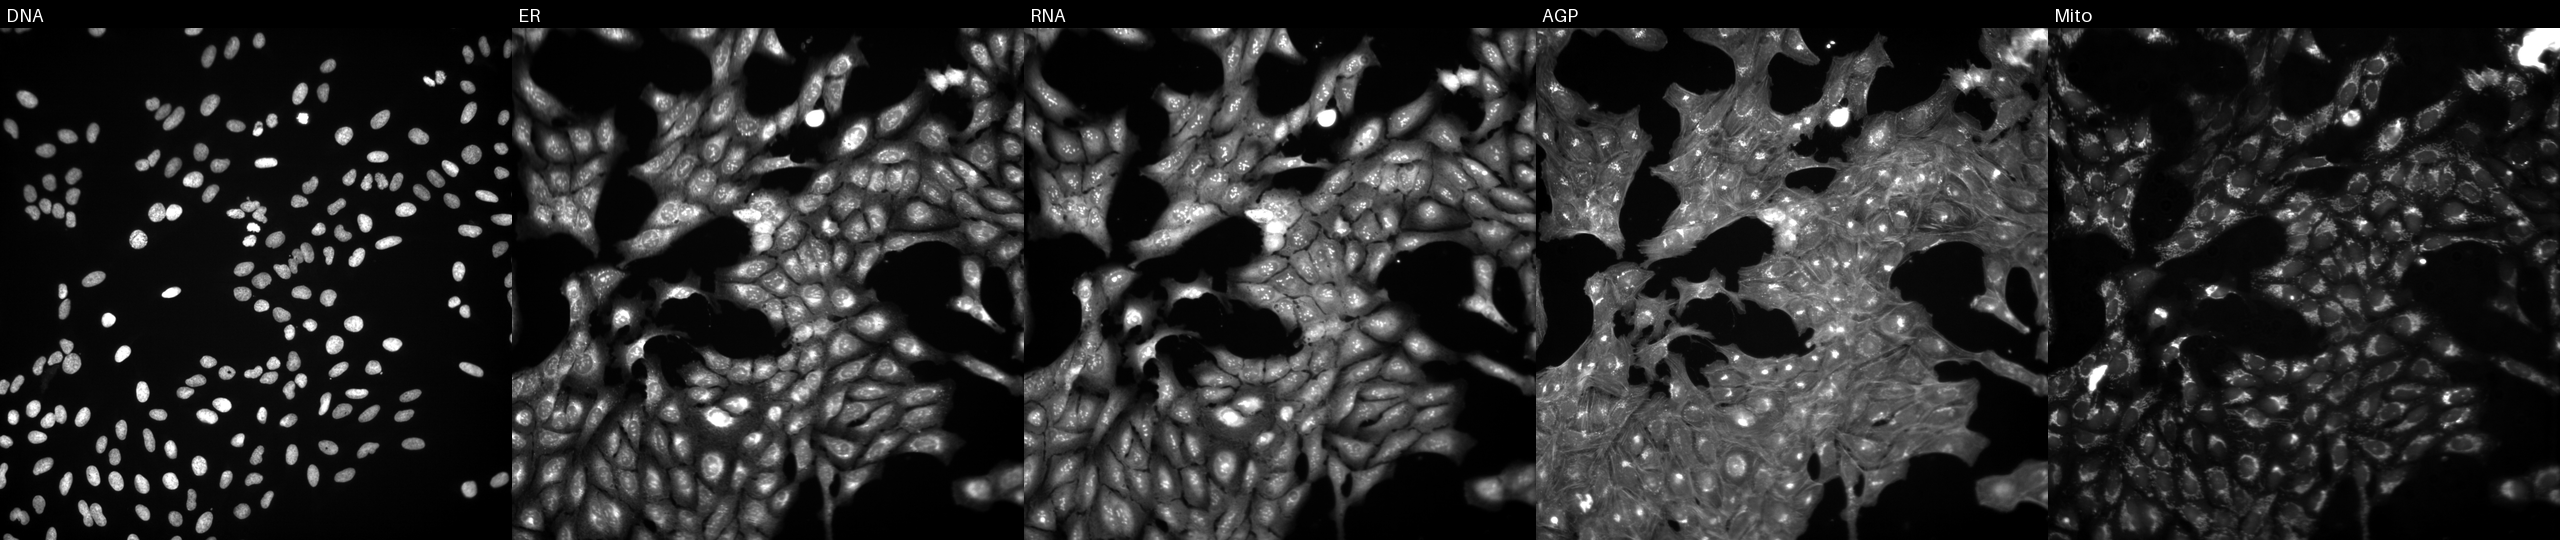
From left to right: Hoechst 33342, concanavalin A, SYTO 14, phalloidin and WGA, MitoTracker. U2OS osteosarcoma cells treated with aloxistatin (positive-control compound) (JUMP id JCP2022_085227). Cell Painting assay, JUMP-CP dataset.